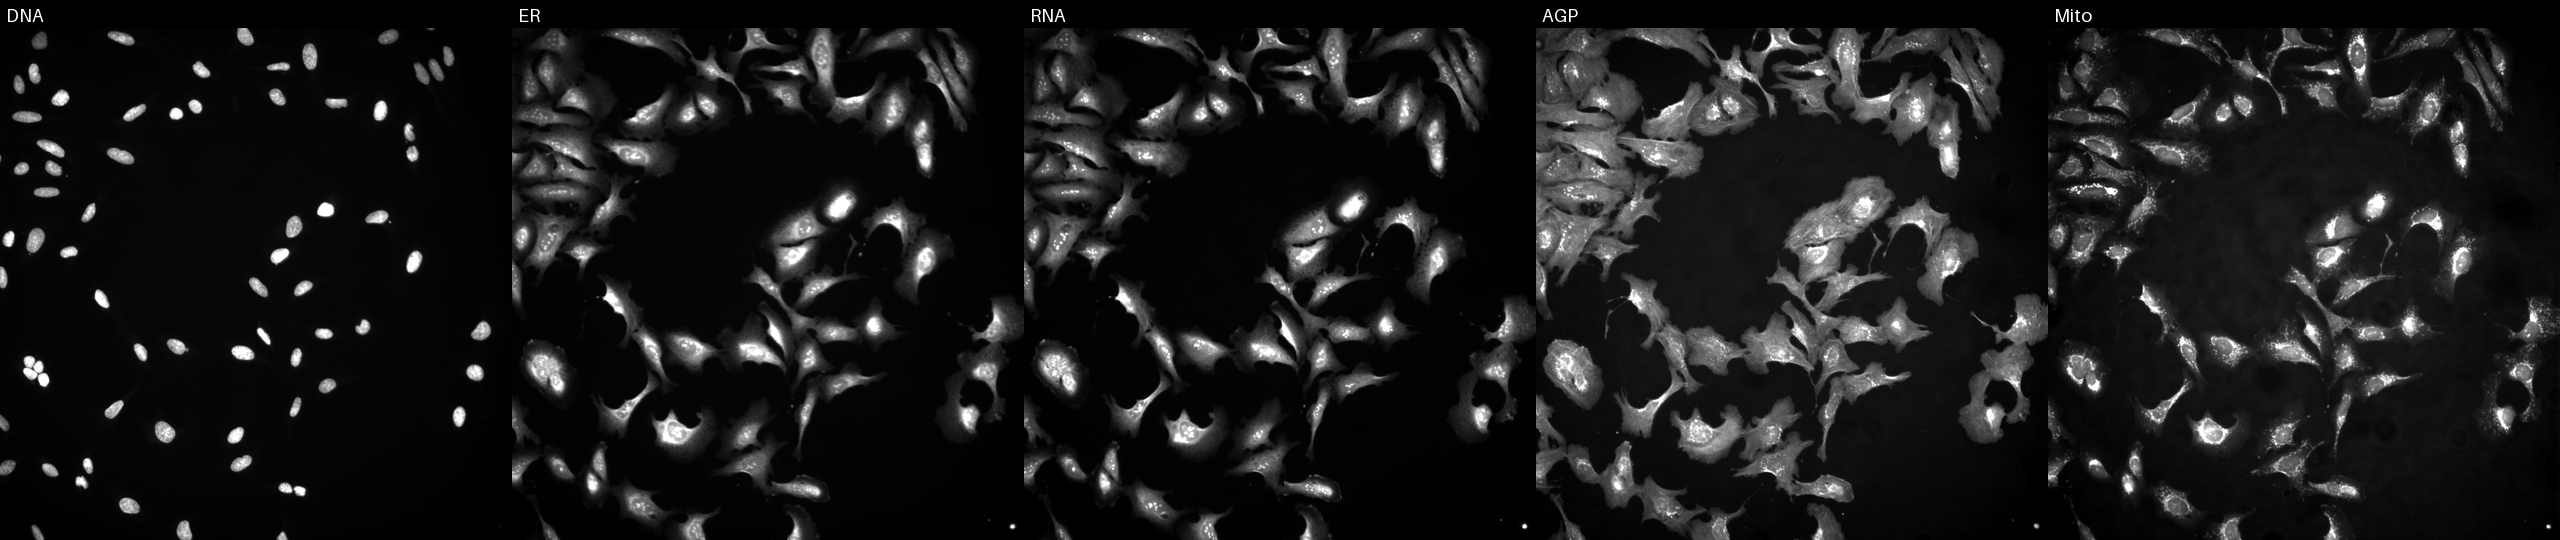
High-content fluorescence microscopy (Cell Painting). Cell line: U2OS. Perturbation: with XLOC_l2_009464 overexpressed (ORF) (JUMP id JCP2022_914297). Panels show, left to right, Hoechst 33342, concanavalin A, SYTO 14, phalloidin and WGA, MitoTracker.